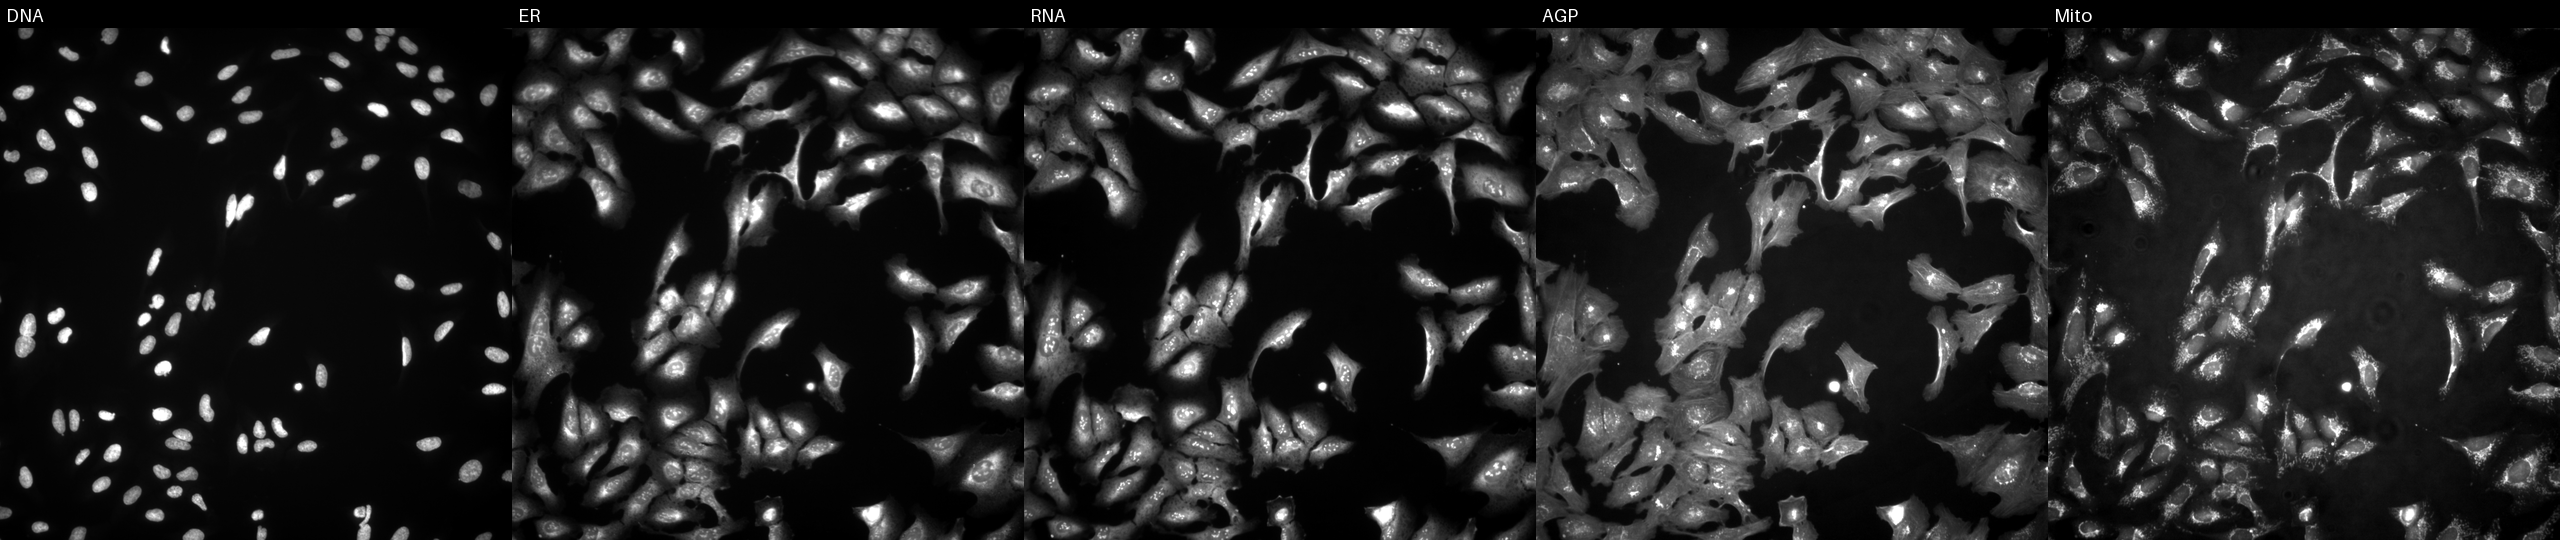
High-content fluorescence microscopy (Cell Painting). Cell line: U2OS. Perturbation: with DMRTC2 overexpressed (ORF) (JUMP id JCP2022_908235). The five panels, left to right, show Hoechst 33342, concanavalin A, SYTO 14, phalloidin and WGA, MitoTracker.